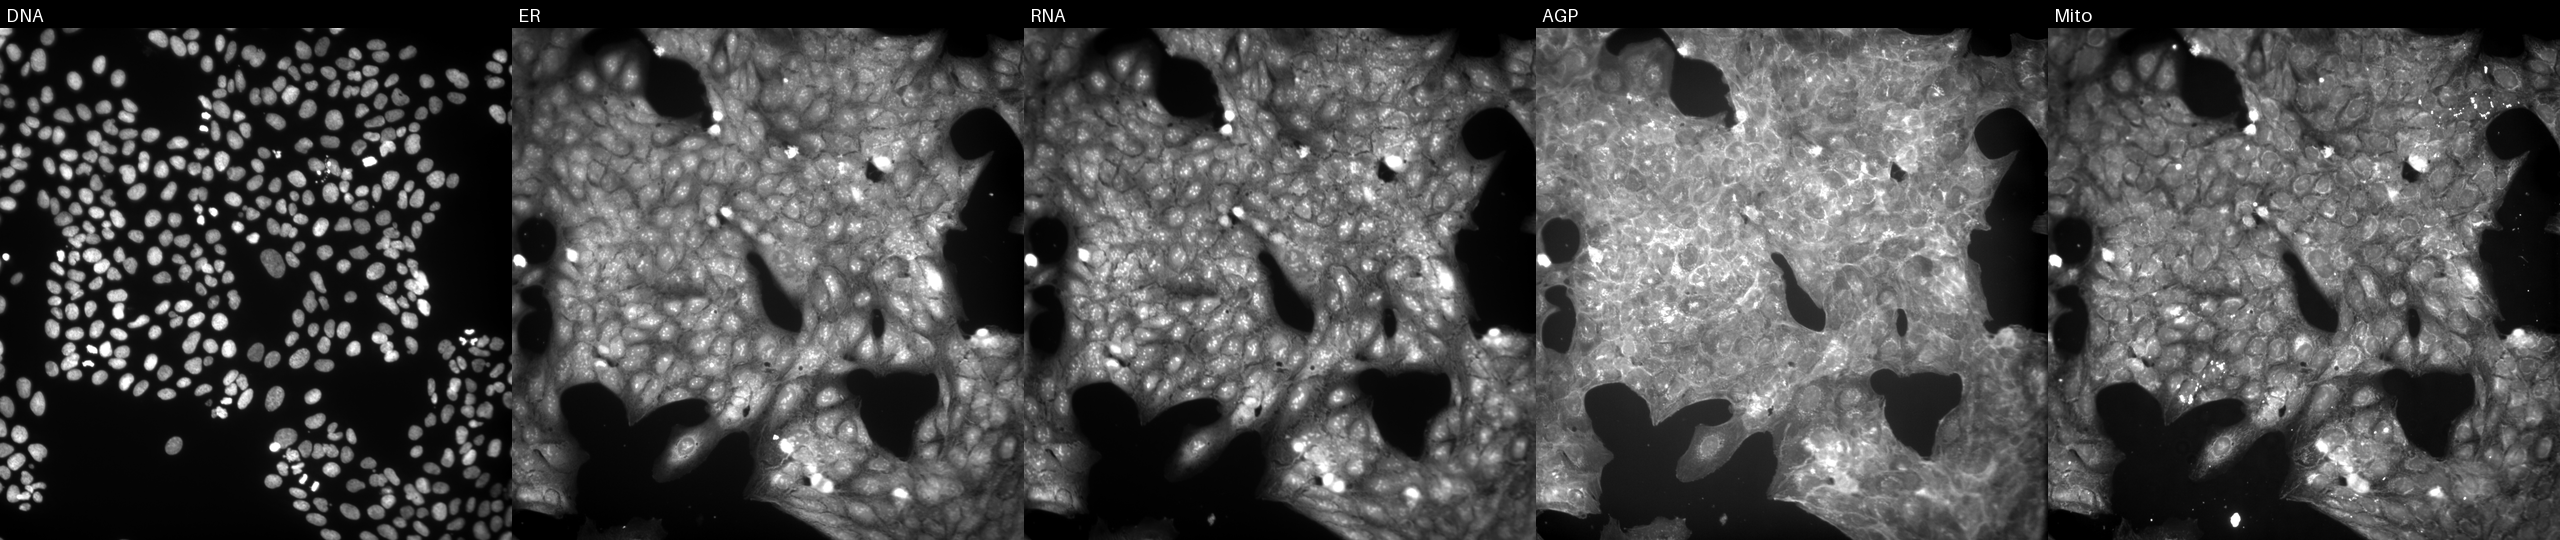
This image strip shows the five Cell Painting channels for a single field of U2OS cells treated with a small-molecule compound (InChIKey IBCXZJCWDGCXQT-UHFFFAOYSA-N) [SMILES: c1ccc(-c2[nH]ncc2-c2ccnc3ccccc23)nc1]. Panels show, left to right, DNA (nuclei); ER (endoplasmic reticulum); RNA (nucleoli and cytoplasmic RNA); AGP (actin cytoskeleton, Golgi, and plasma membrane); Mito (mitochondria).